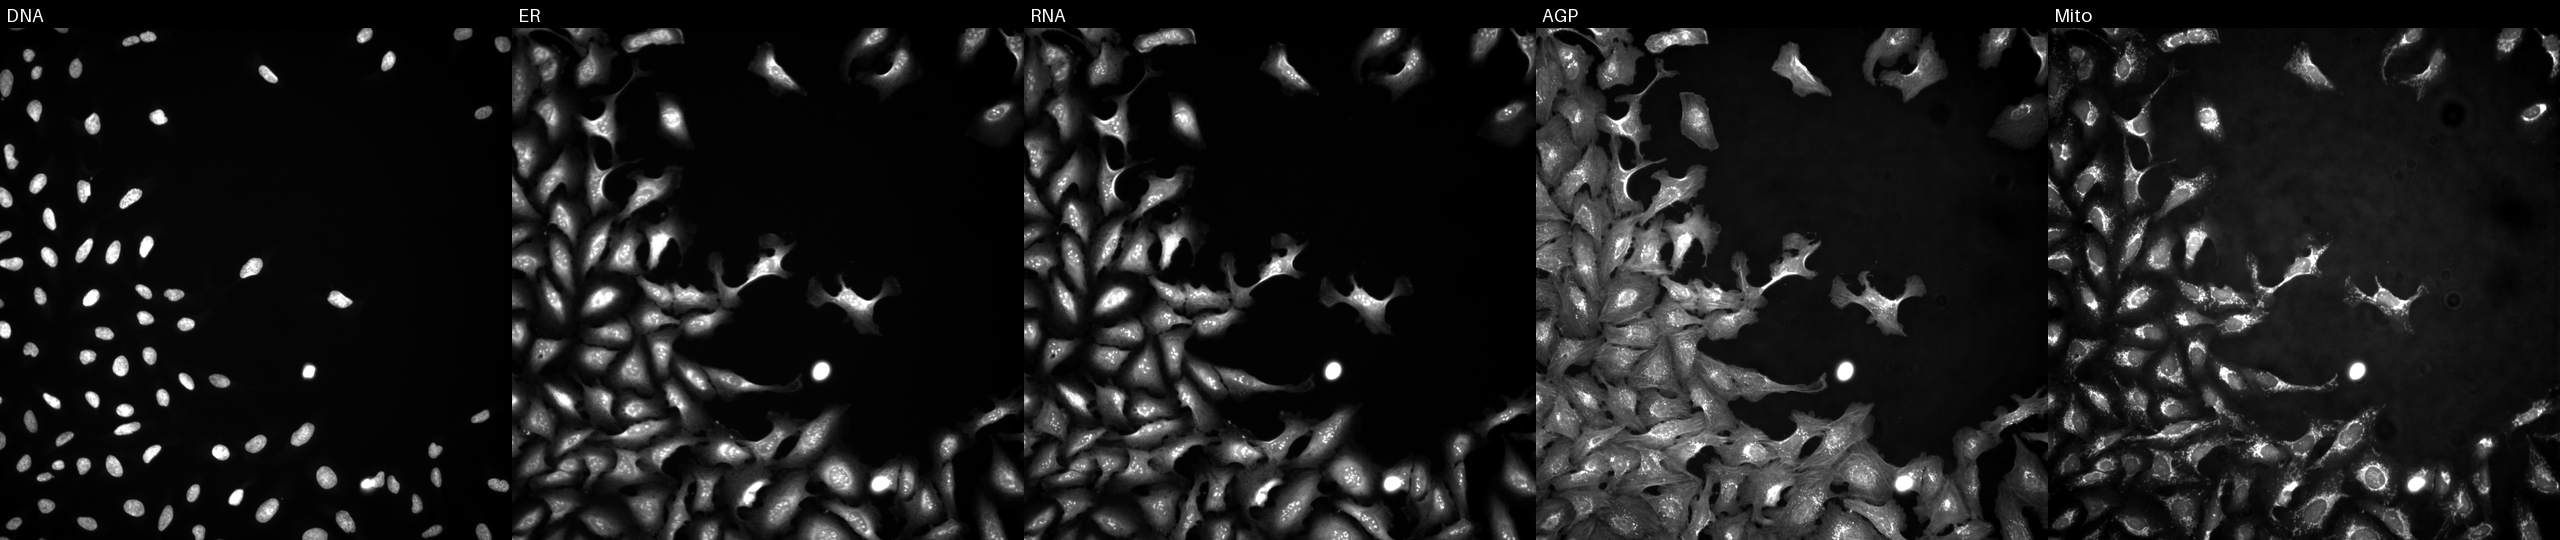
This image strip shows the five Cell Painting channels for a single field of U2OS cells overexpressing PTPN12 via ORF transduction (JUMP id JCP2022_906379). Panels show, left to right, DNA, ER, RNA, AGP, and Mito. Source 4, plate BR00123945, well J02.